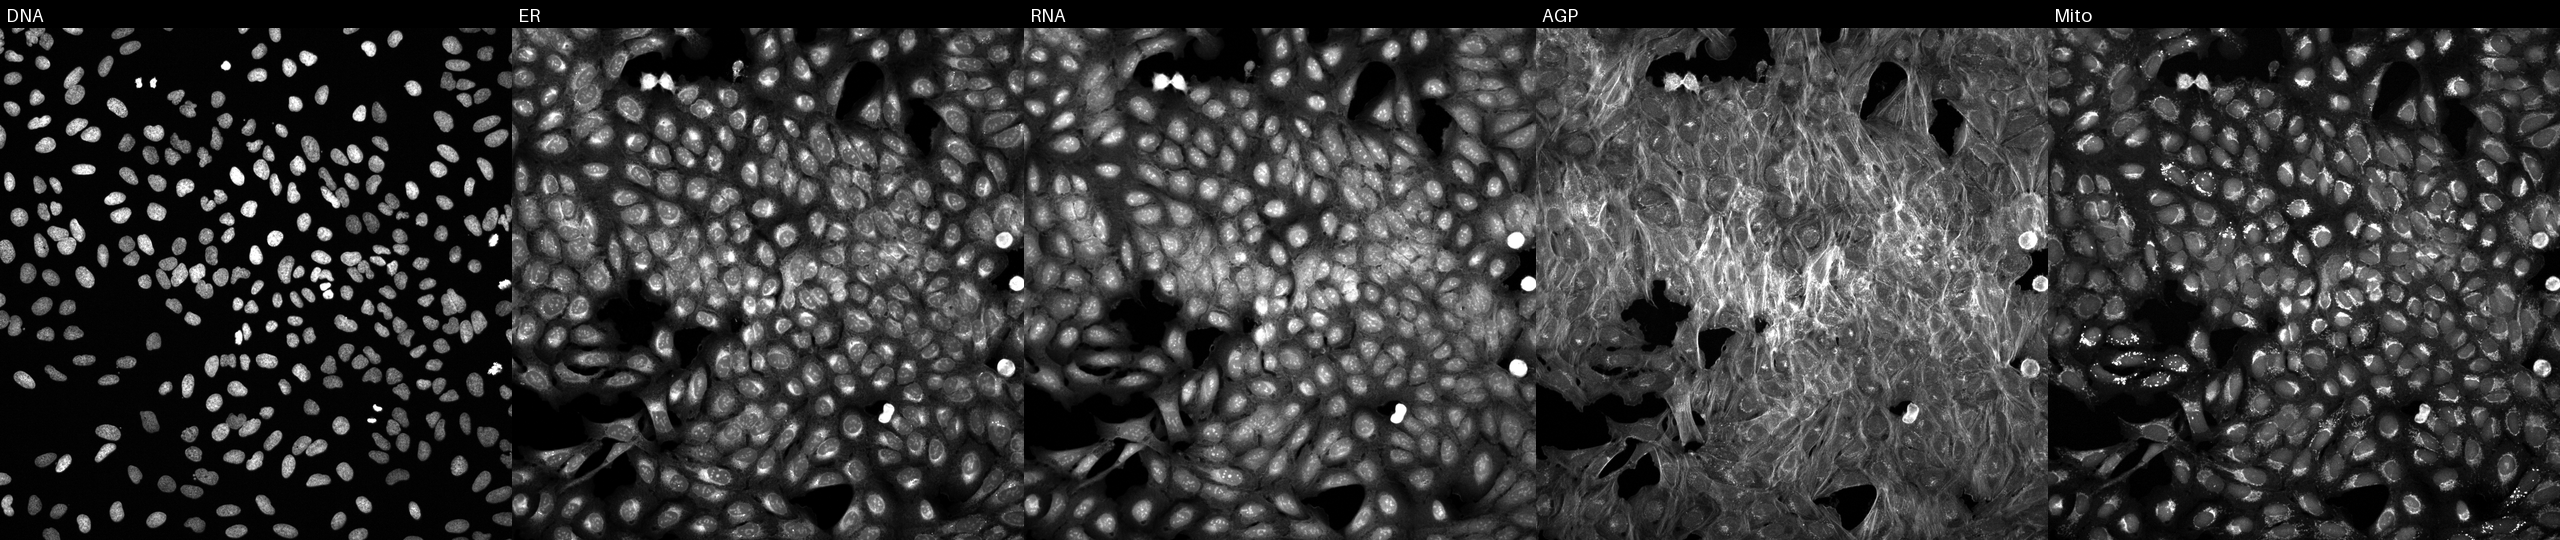
This image strip shows the five Cell Painting channels for a single field of U2OS cells treated with DMSO vehicle only (negative control) (JUMP id JCP2022_033924). Panels show, left to right, DNA (nuclei); ER (endoplasmic reticulum); RNA (nucleoli and cytoplasmic RNA); AGP (actin cytoskeleton, Golgi, and plasma membrane); Mito (mitochondria). Source 6, plate 110000294901, well G16.